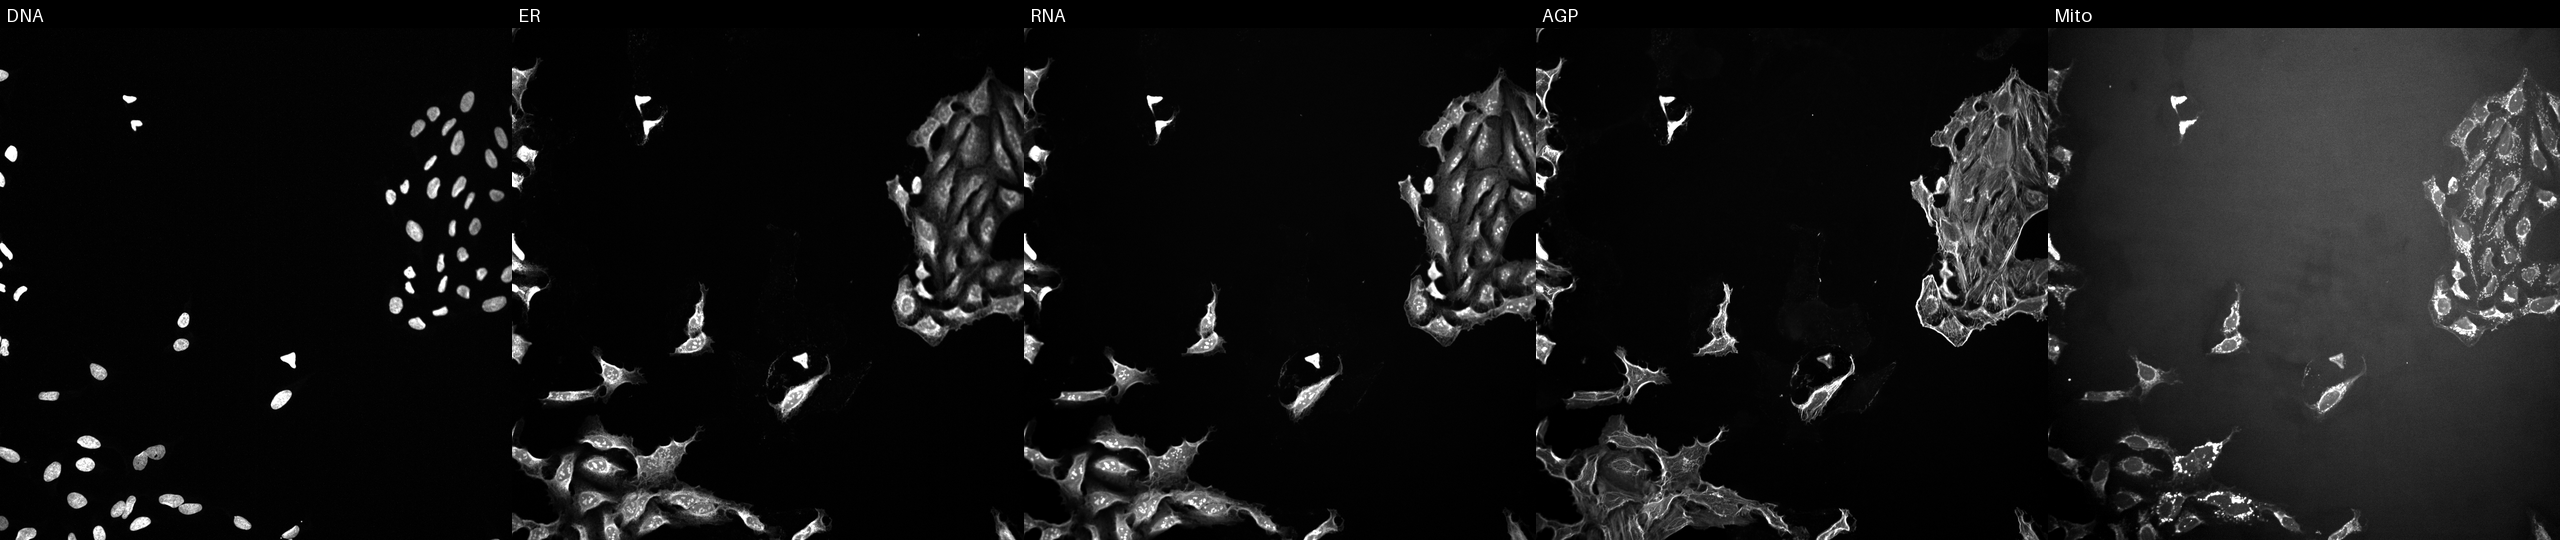
JUMP Cell Painting — TARGET2 plate. U2OS cells exposed to a small-molecule compound (InChIKey AJVXVYTVAAWZAP-UHFFFAOYSA-N). The five panels, left to right, show Hoechst 33342, concanavalin A, SYTO 14, phalloidin and WGA, MitoTracker. Source 10, plate Dest210726-160150, well B01.